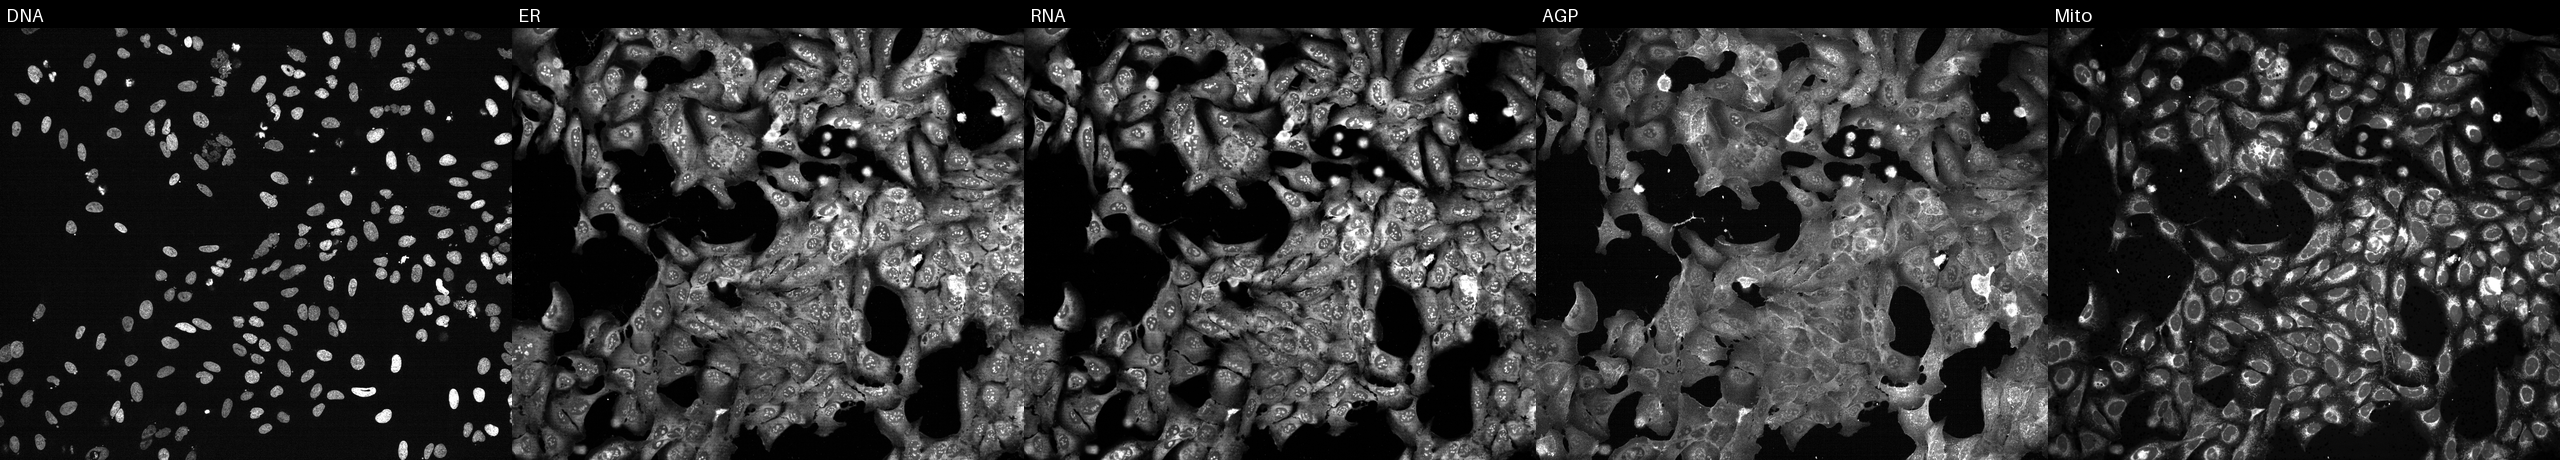
U2OS cells, Cell Painting assay, following CRISPR knockout of TUBG1 (JUMP id JCP2022_807400). Channels (left→right): DNA, ER, RNA, AGP, and Mito. Each panel is percentile-stretched 16-bit fluorescence.